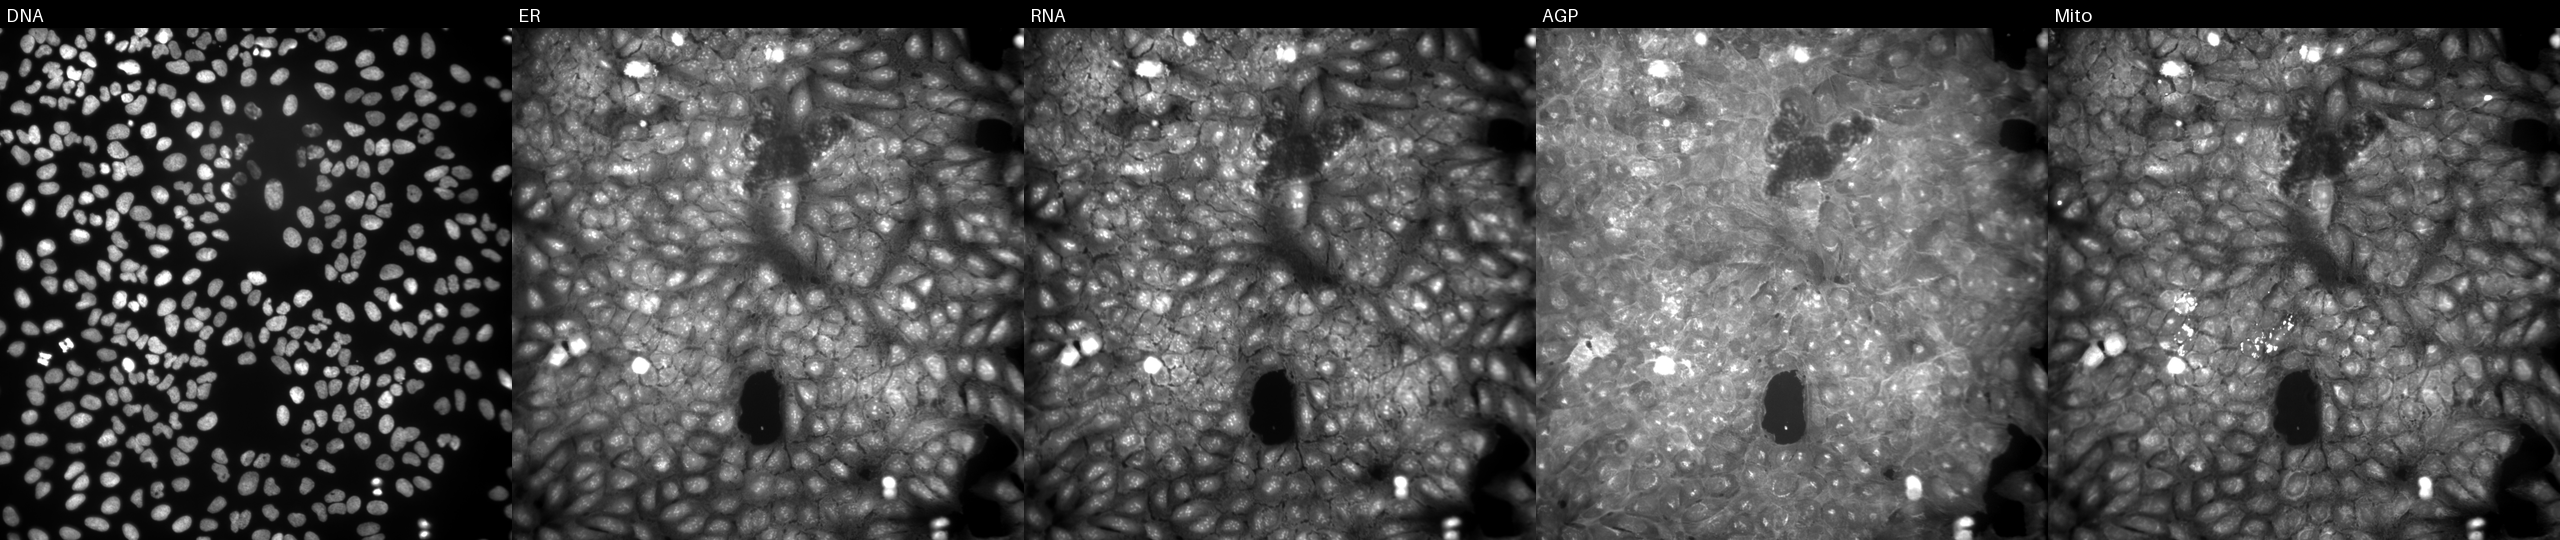
Panels show, left to right, DNA, ER, RNA, AGP, and Mito. U2OS osteosarcoma cells perturbed with a small-molecule compound (InChIKey NVBGDBKGGANZFC-UHFFFAOYSA-N) [SMILES: CCOc1ccc(C(=O)Nc2cccc3nsnc23)cc1[N+](=O)[O-]] (JUMP id JCP2022_061553). Cell Painting assay, JUMP-CP dataset.